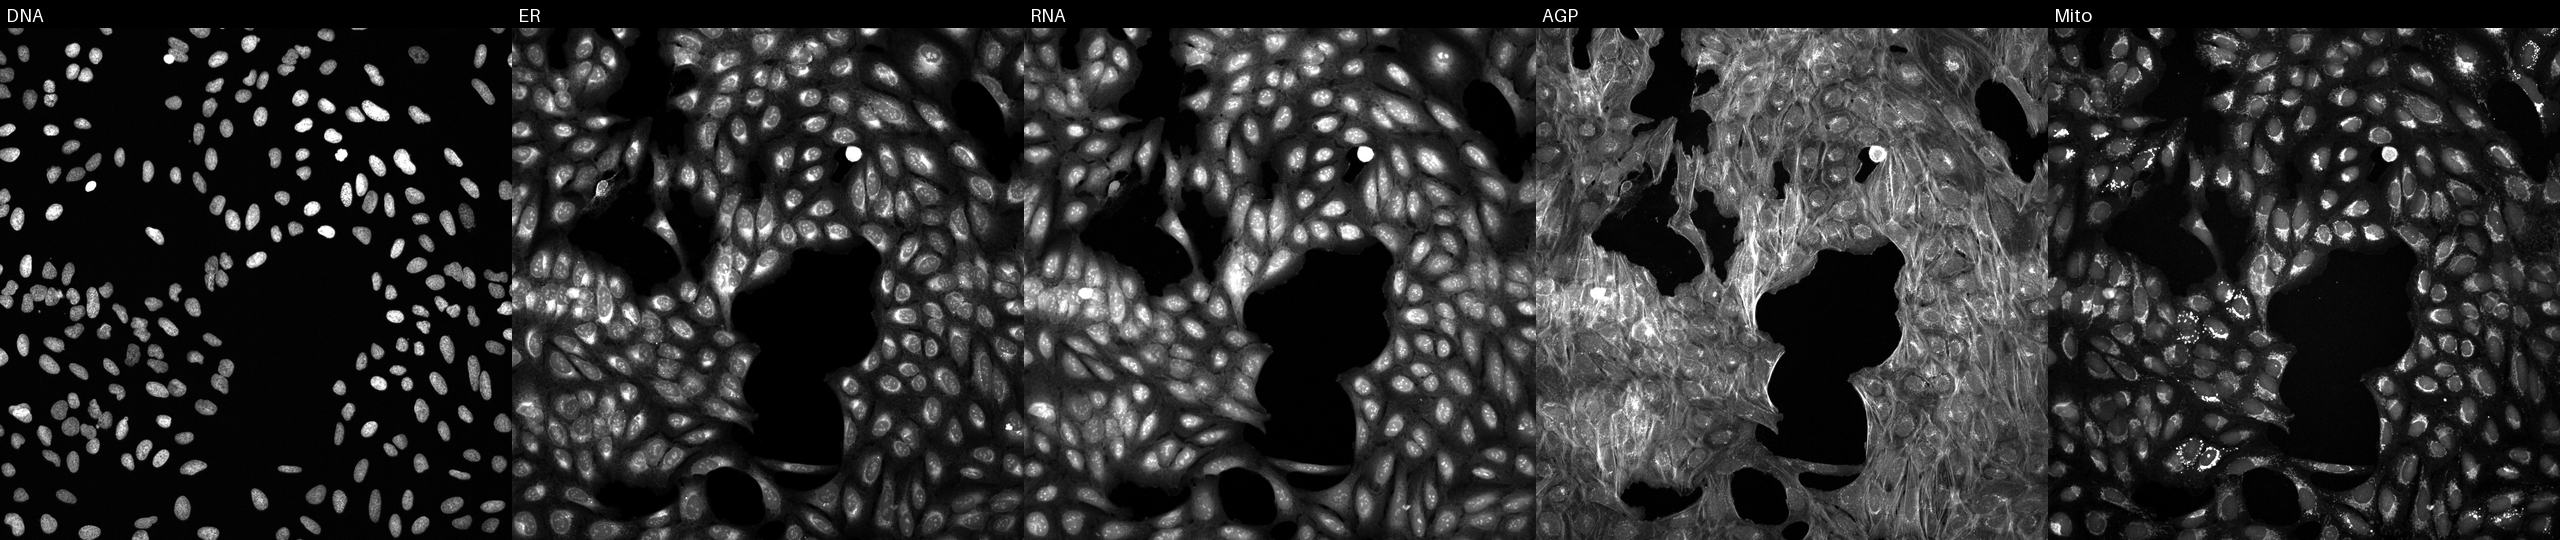
Panels show, left to right, DNA, ER, RNA, AGP, and Mito. U2OS osteosarcoma cells treated with DMSO vehicle only (negative control). Cell Painting assay, JUMP-CP dataset.